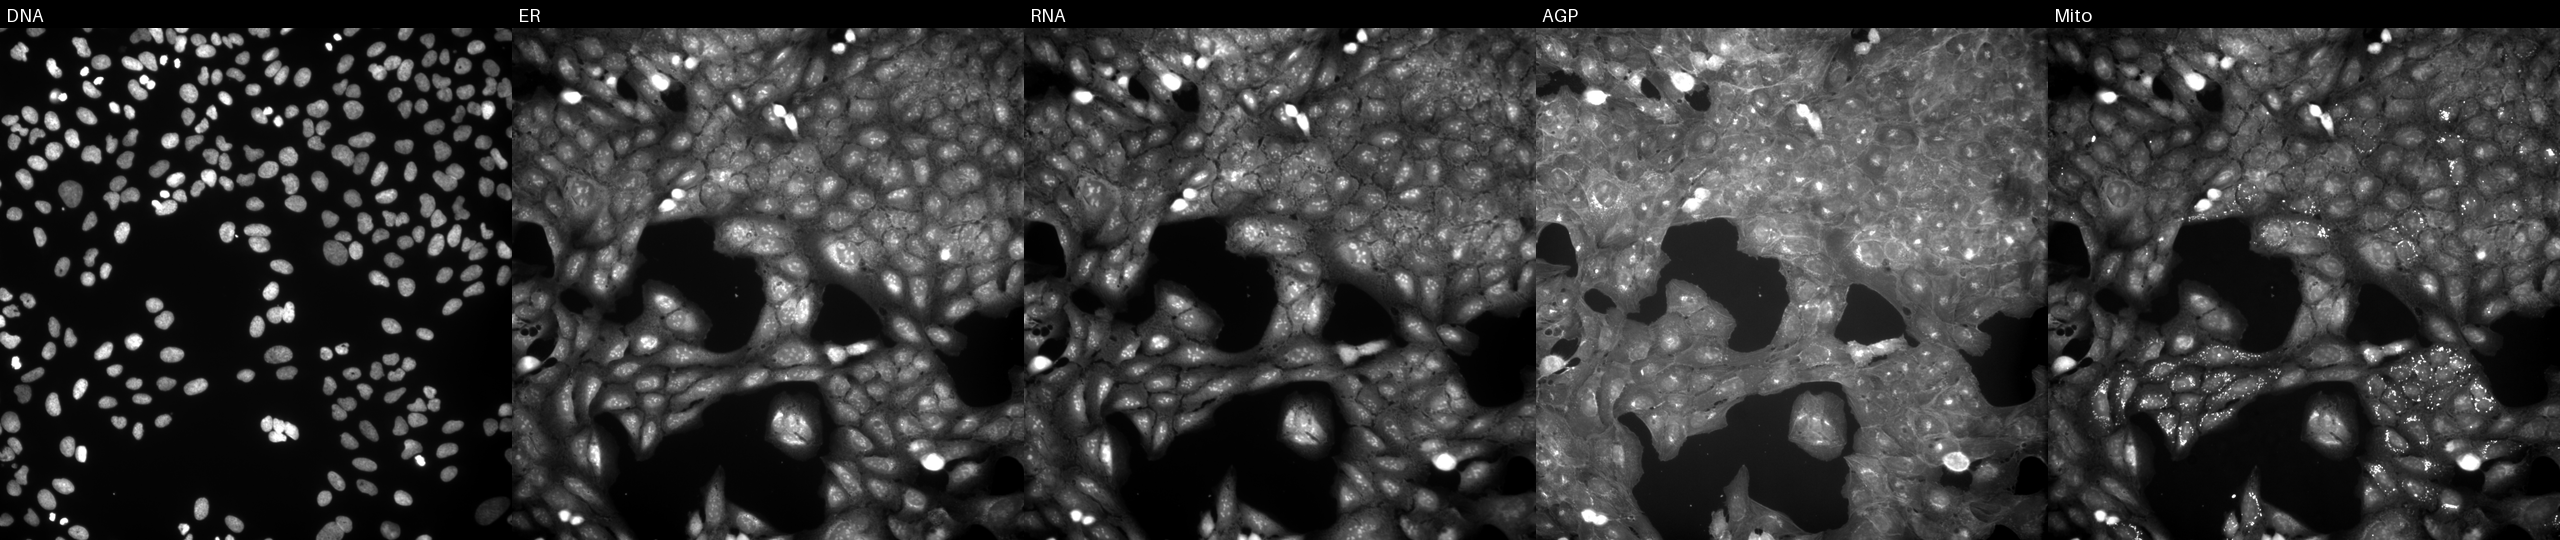
The five panels, left to right, show DNA, ER, RNA, AGP, and Mito. U2OS osteosarcoma cells treated with a small-molecule compound (InChIKey UMZOUEPDWFXKRI-UHFFFAOYSA-N) [SMILES: Nc1c(NCCN2CCCCC2)c2ccccc2oc1=O] (JUMP id JCP2022_090250). Cell Painting assay, JUMP-CP dataset. Source 9, plate GR00003382, well E32.